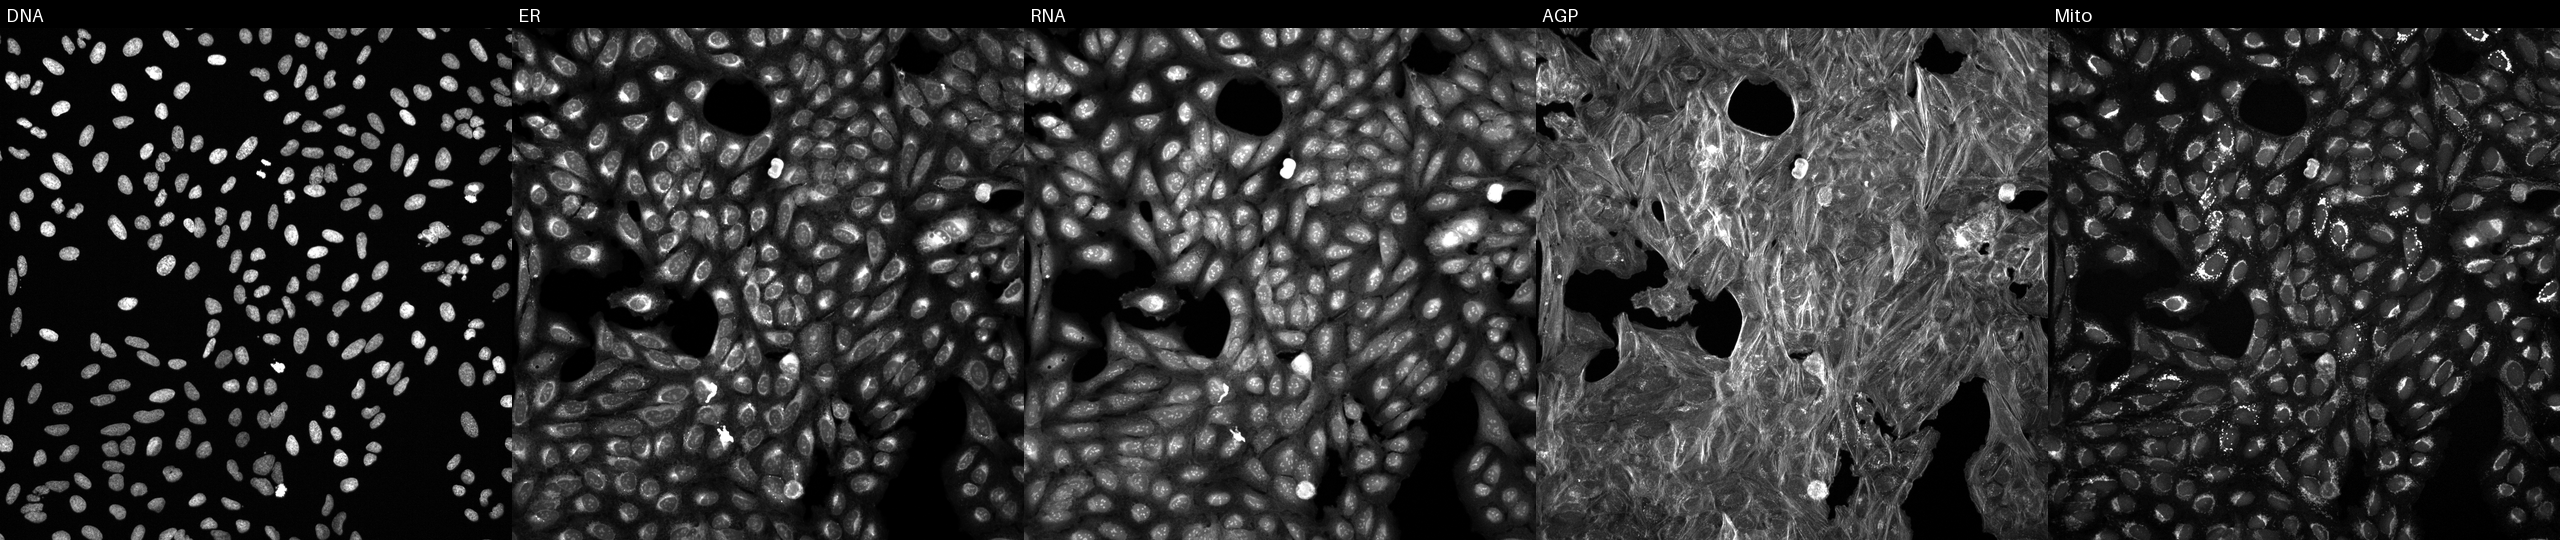
U2OS cells, Cell Painting assay, treated with a small-molecule compound (InChIKey HSTJXRJZHMQBGU-UHFFFAOYSA-N). From left to right: Hoechst 33342, concanavalin A, SYTO 14, phalloidin and WGA, MitoTracker. Each panel is percentile-stretched 16-bit fluorescence.